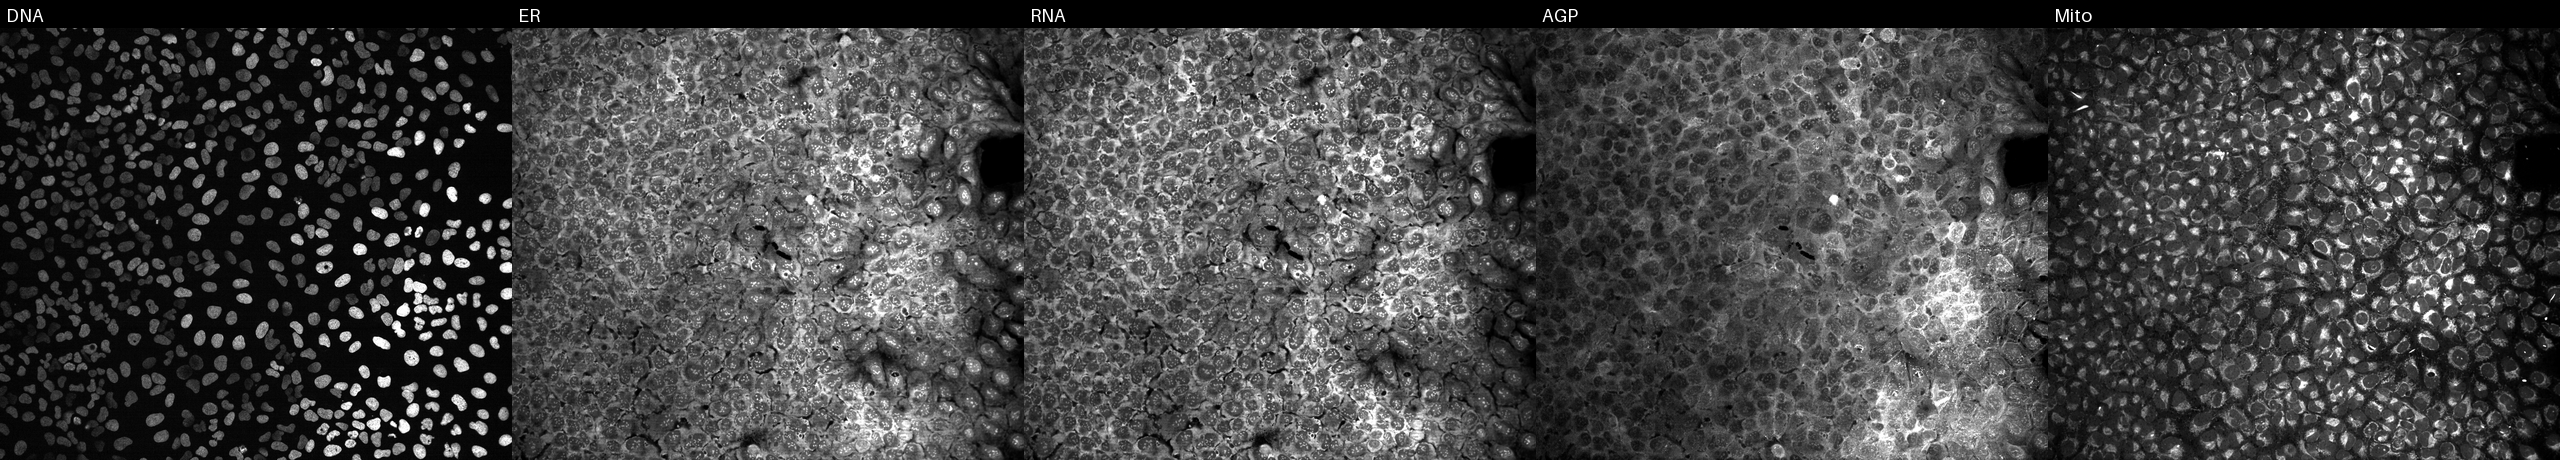
From left to right: DNA (nuclei); ER (endoplasmic reticulum); RNA (nucleoli and cytoplasmic RNA); AGP (actin cytoskeleton, Golgi, and plasma membrane); Mito (mitochondria). U2OS osteosarcoma cells exposed to DMSO alone as a negative control. Cell Painting assay, JUMP-CP dataset. Source 13, plate CP-CC9-R3-01, well C02.